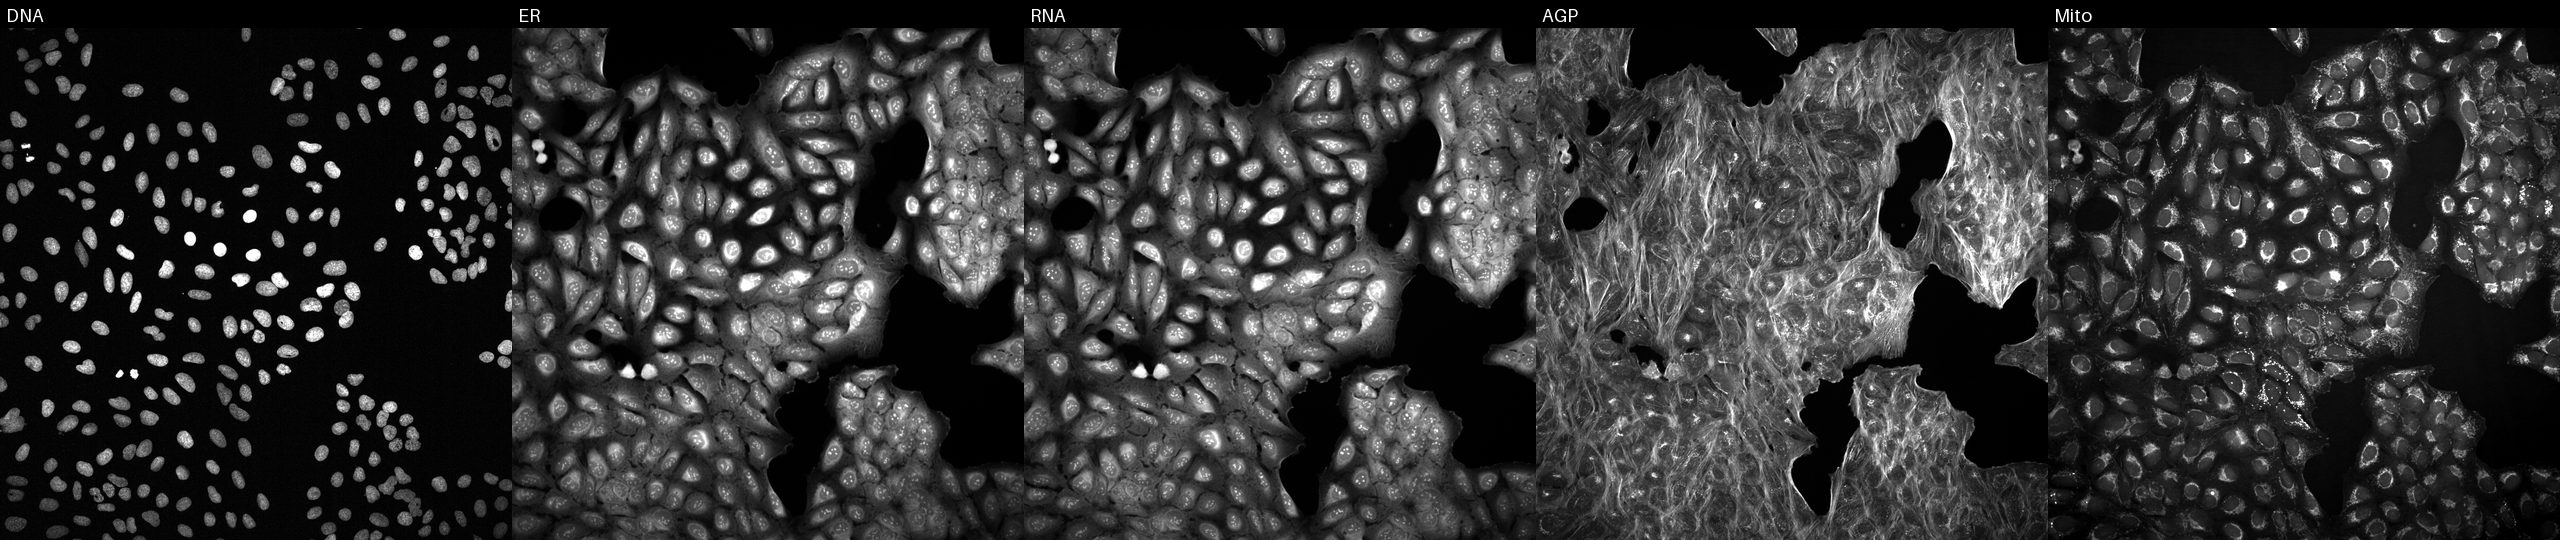
Channels (left→right): DNA (nuclei); ER (endoplasmic reticulum); RNA (nucleoli and cytoplasmic RNA); AGP (actin cytoskeleton, Golgi, and plasma membrane); Mito (mitochondria). U2OS osteosarcoma cells with an unidentified perturbation (not annotated in JUMP metadata). Cell Painting assay, JUMP-CP dataset.